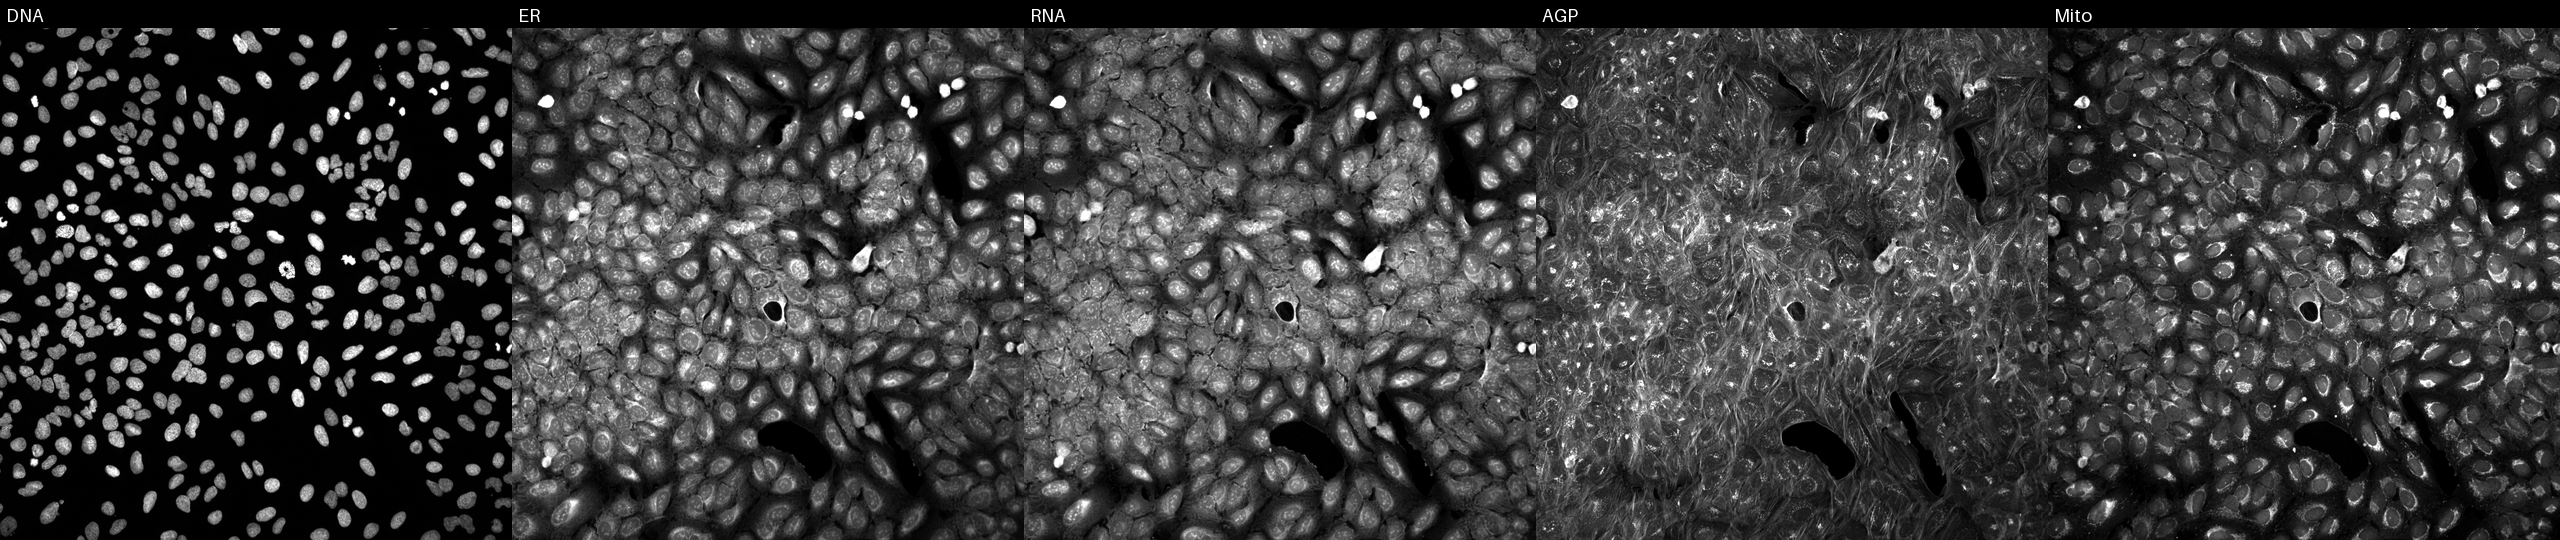
High-content fluorescence microscopy (Cell Painting). Cell line: U2OS. Perturbation: perturbed with a small-molecule compound (InChIKey XRKYMMUGXMWDAO-UHFFFAOYSA-N) (JUMP id JCP2022_105539). Channels (left→right): DNA (nuclei); ER (endoplasmic reticulum); RNA (nucleoli and cytoplasmic RNA); AGP (actin cytoskeleton, Golgi, and plasma membrane); Mito (mitochondria).